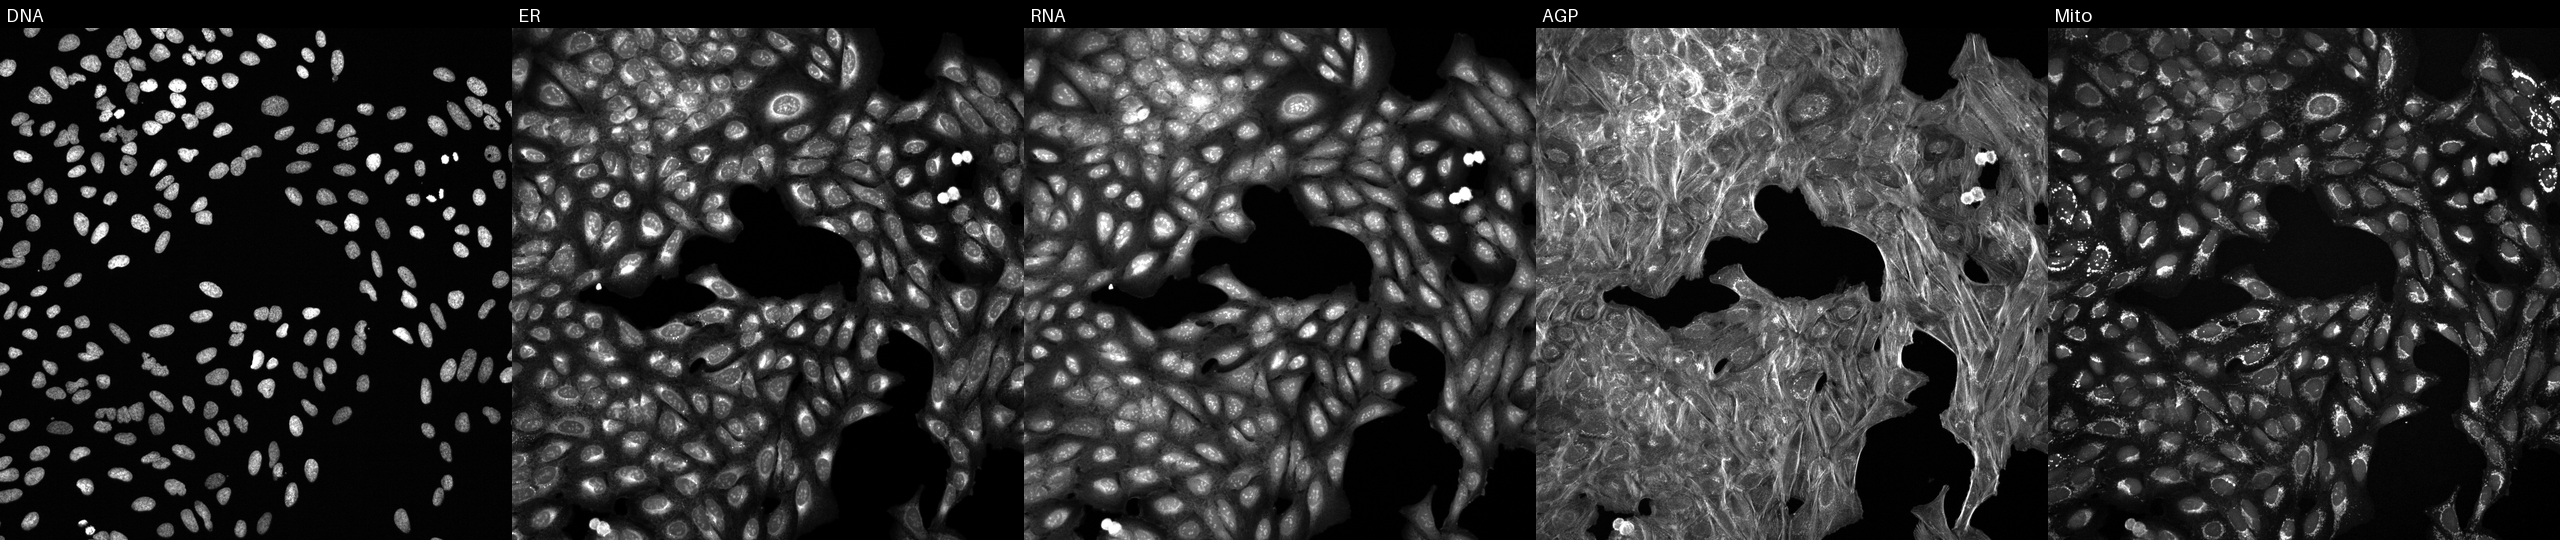
Five-channel Cell Painting image of U2OS cells exposed to a small-molecule compound. The five panels, left to right, show DNA (nuclei); ER (endoplasmic reticulum); RNA (nucleoli and cytoplasmic RNA); AGP (actin cytoskeleton, Golgi, and plasma membrane); Mito (mitochondria).